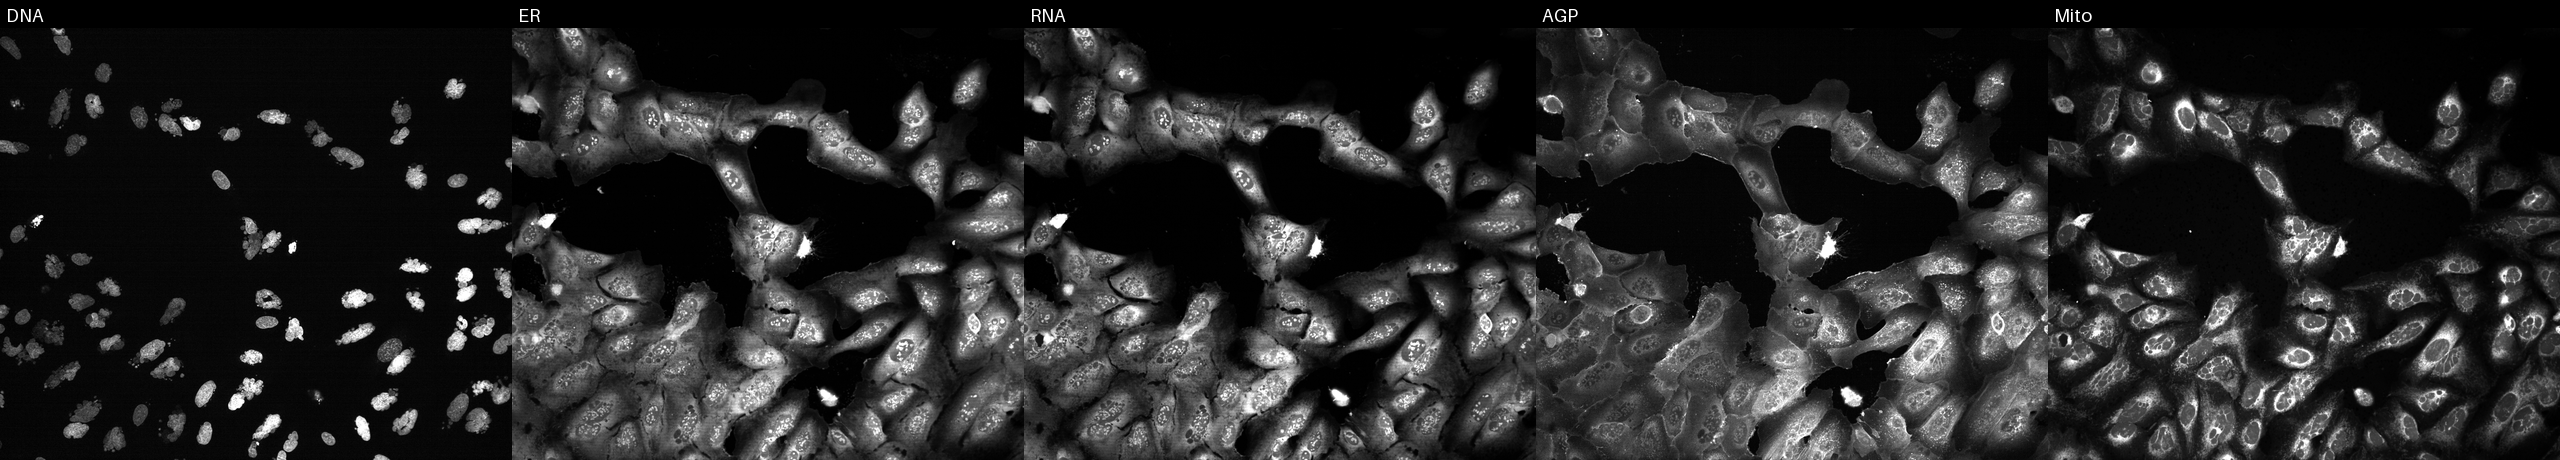
High-content fluorescence microscopy (Cell Painting). Cell line: U2OS. Perturbation: treated with AMG900 (positive-control compound) (JUMP id JCP2022_037716). From left to right: DNA (nuclei); ER (endoplasmic reticulum); RNA (nucleoli and cytoplasmic RNA); AGP (actin cytoskeleton, Golgi, and plasma membrane); Mito (mitochondria).